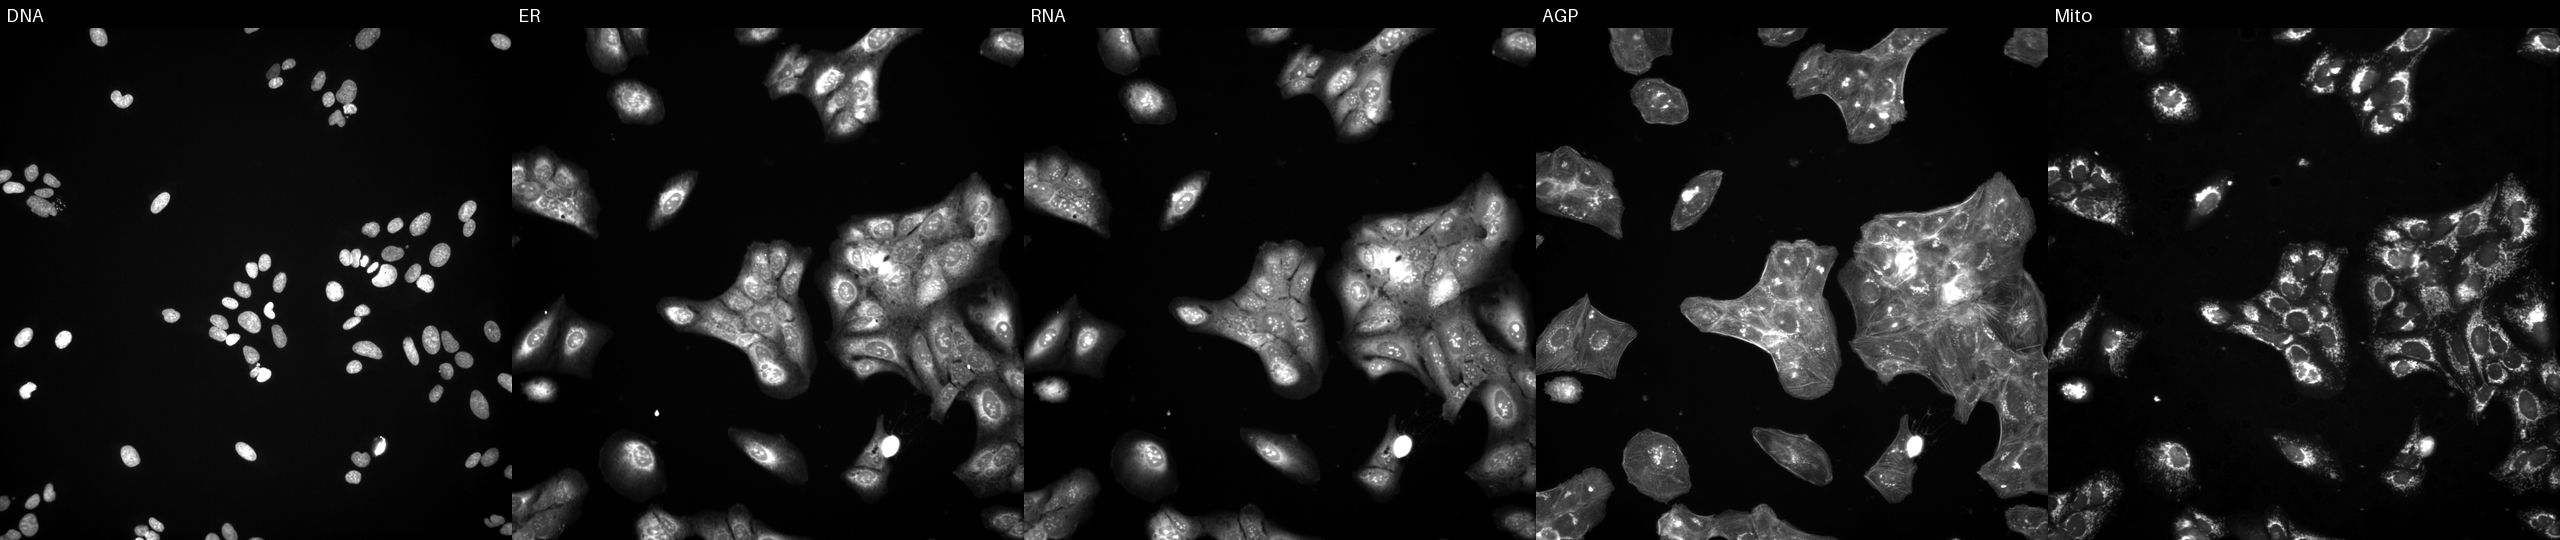
This image strip shows the five Cell Painting channels for a single field of U2OS cells perturbed with a small-molecule compound (InChIKey RAMROQQYRRQPDL-UHFFFAOYSA-N). Channels (left→right): Hoechst 33342, concanavalin A, SYTO 14, phalloidin and WGA, MitoTracker.